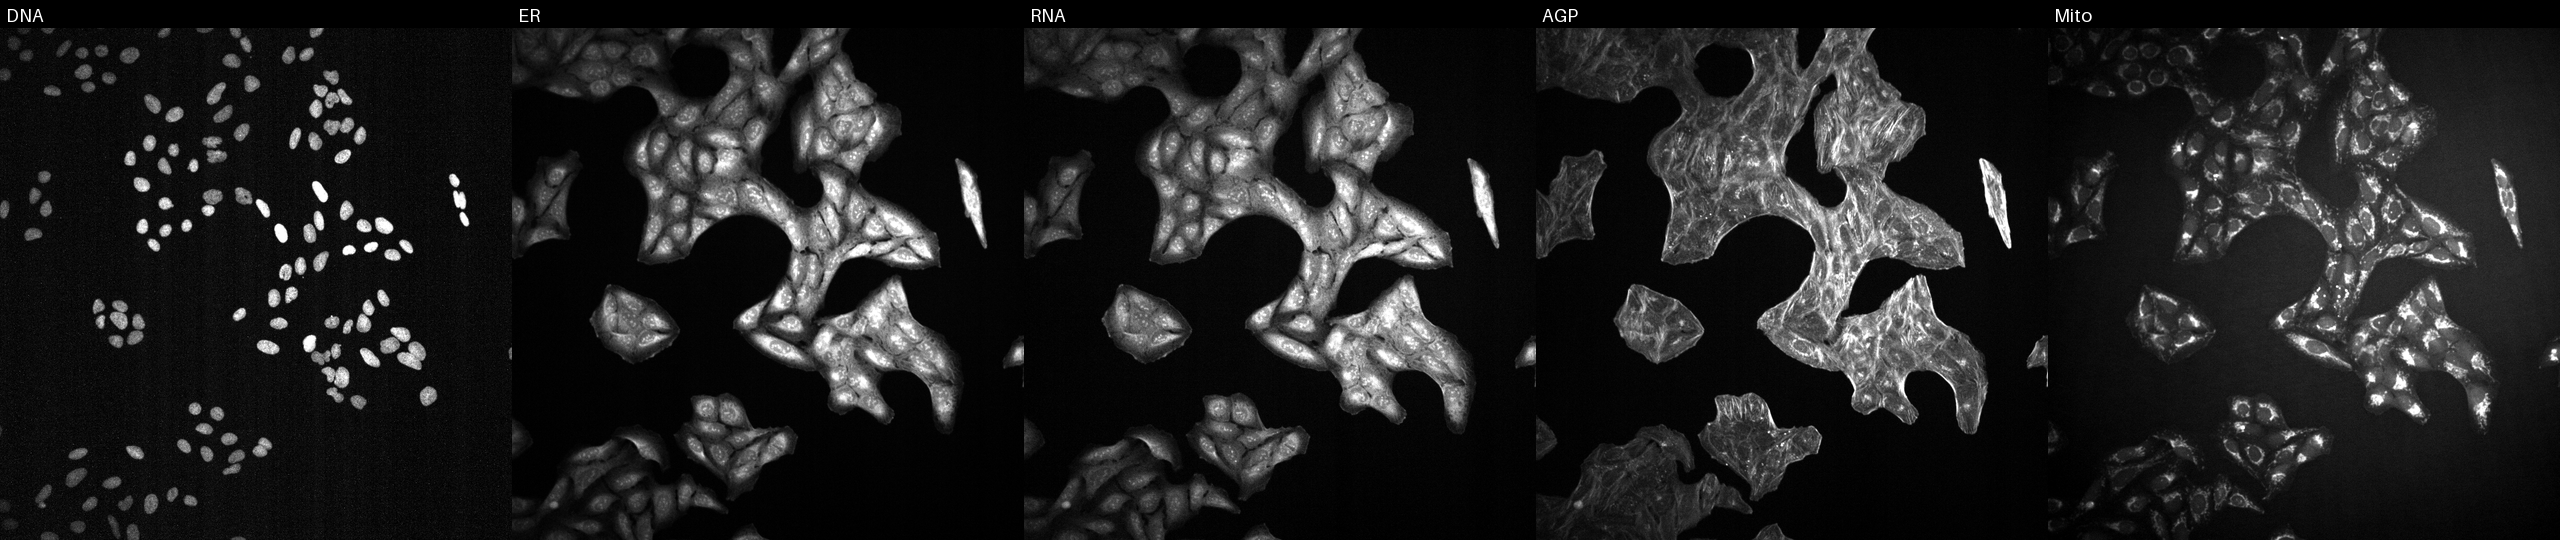
U2OS cells, Cell Painting assay, treated with a small-molecule compound [SMILES: CC(C)COCC(CN(Cc1ccccc1)c1ccccc1)N1CCCC1]. Channels (left→right): DNA, ER, RNA, AGP, and Mito. Each panel is percentile-stretched 16-bit fluorescence.